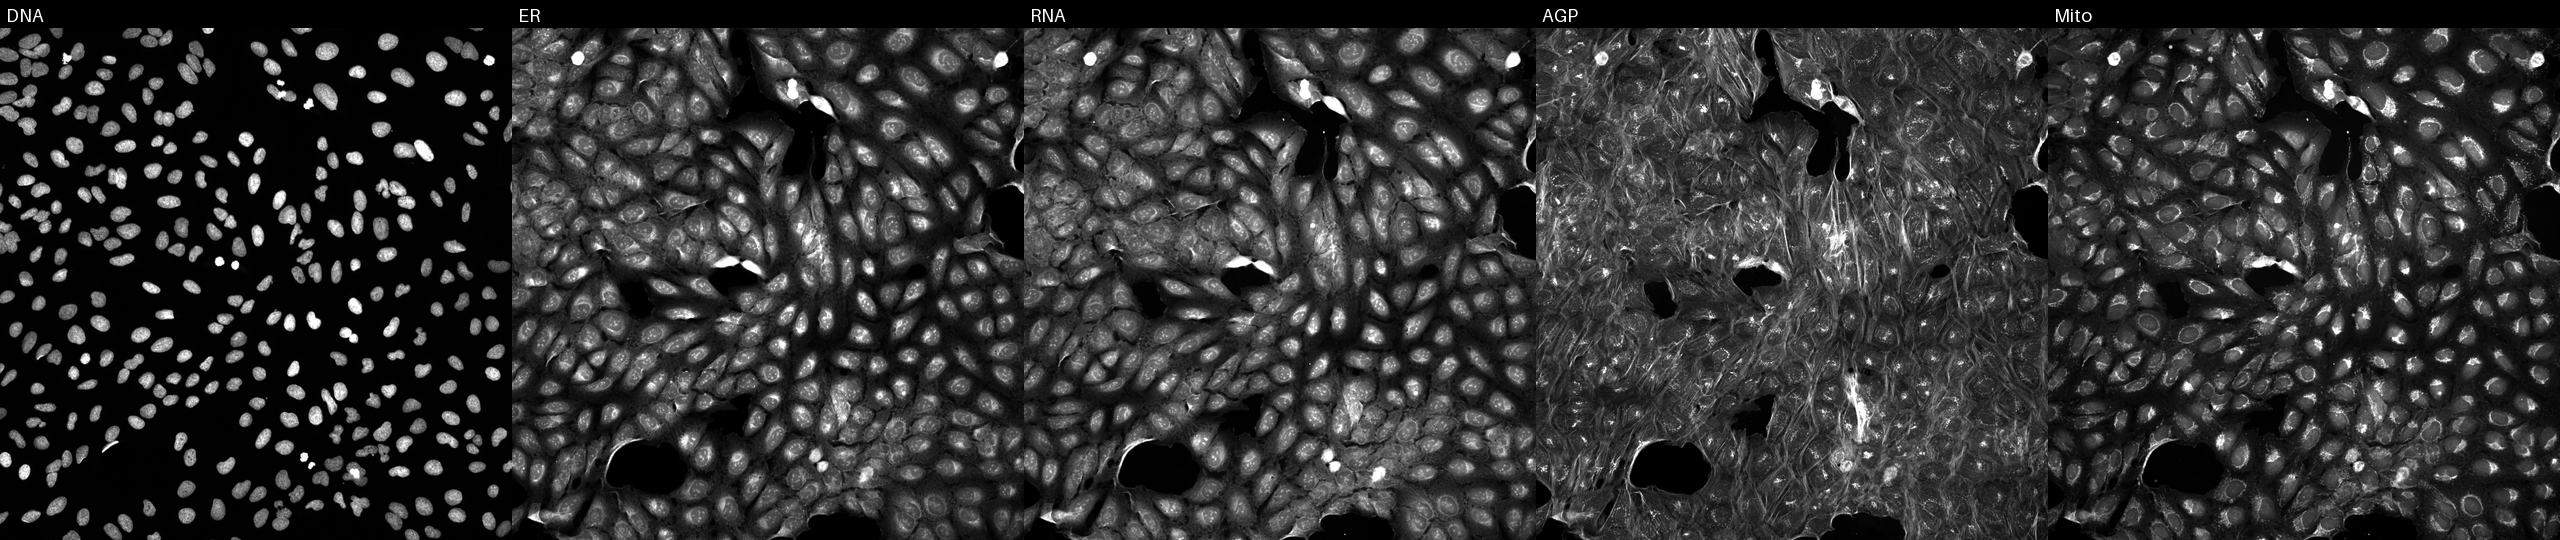
JUMP Cell Painting — TARGET2 plate. U2OS cells exposed to a small-molecule compound (InChIKey QWJOPXDAQCDRRM-UHFFFAOYSA-N) (JUMP id JCP2022_076300). From left to right: DNA (nuclei); ER (endoplasmic reticulum); RNA (nucleoli and cytoplasmic RNA); AGP (actin cytoskeleton, Golgi, and plasma membrane); Mito (mitochondria). Source 5, plate ACPJUM032, well M16.